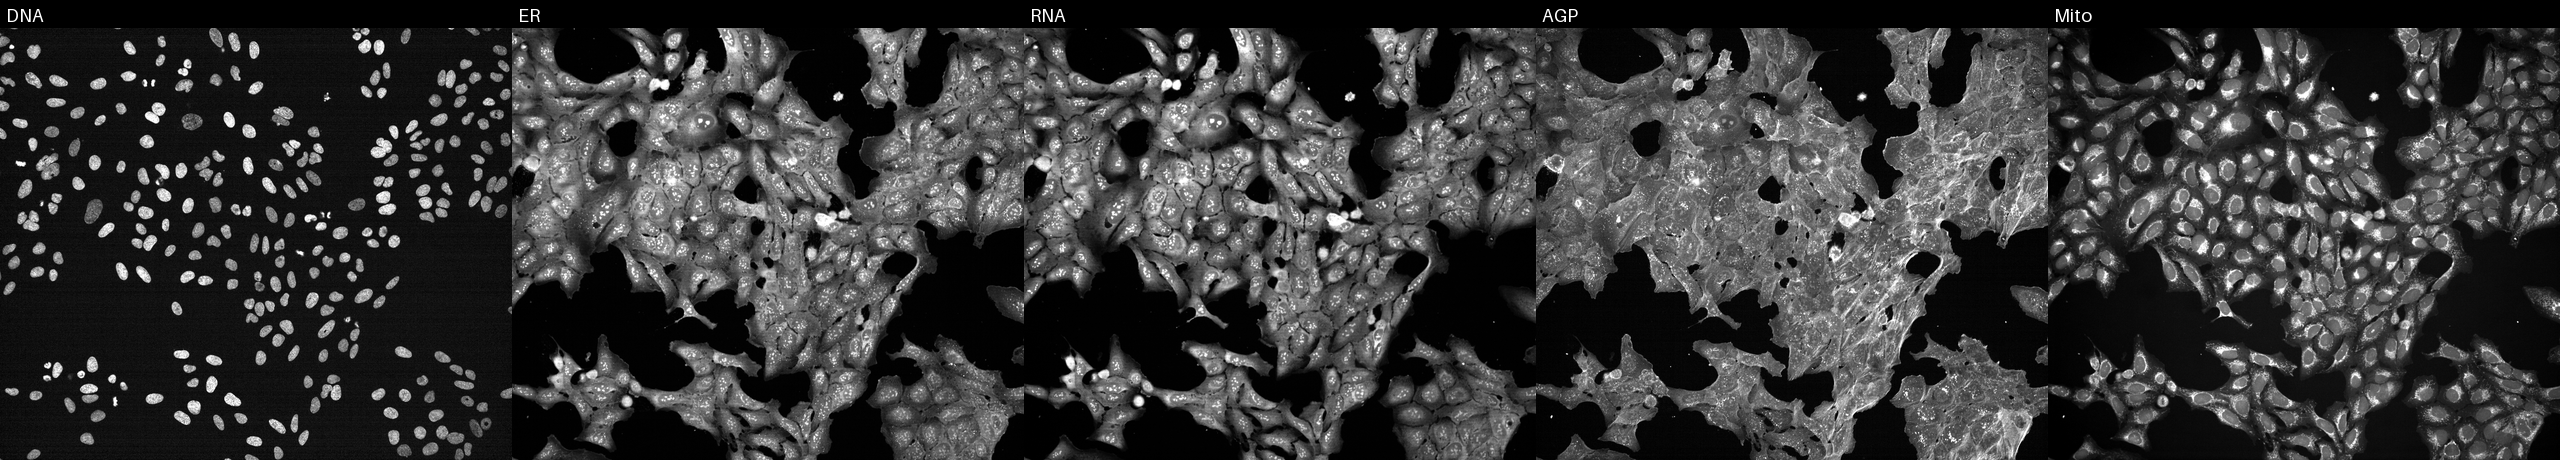
U2OS cells, Cell Painting assay, treated with a small-molecule compound (JUMP id JCP2022_087444). Panels show, left to right, DNA (nuclei); ER (endoplasmic reticulum); RNA (nucleoli and cytoplasmic RNA); AGP (actin cytoskeleton, Golgi, and plasma membrane); Mito (mitochondria). Each panel is percentile-stretched 16-bit fluorescence.